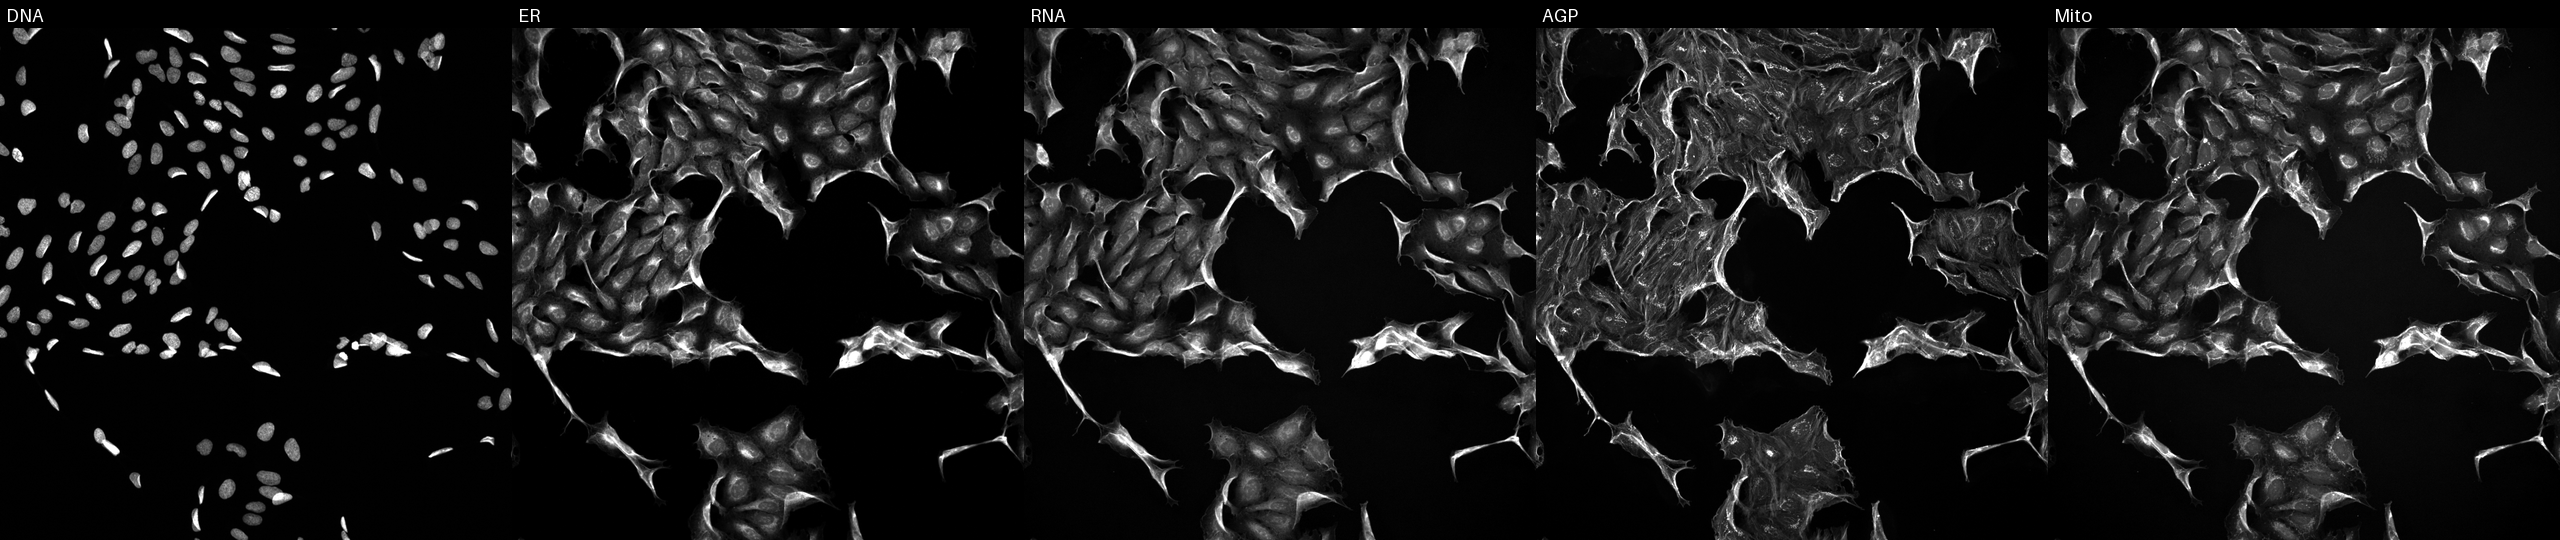
JUMP Cell Painting — TARGET2 plate. U2OS cells treated with a small-molecule compound (InChIKey FNHKPVJBJVTLMP-UHFFFAOYSA-N) [SMILES: CNC(=O)c1cc(Oc2ccc(NC(=O)Nc3ccc(Cl)c(C(F)(F)F)c3)c(F)c2)ccn1]. Panels show, left to right, DNA (nuclei); ER (endoplasmic reticulum); RNA (nucleoli and cytoplasmic RNA); AGP (actin cytoskeleton, Golgi, and plasma membrane); Mito (mitochondria). Source 5, plate ACPJUM012, well M01.